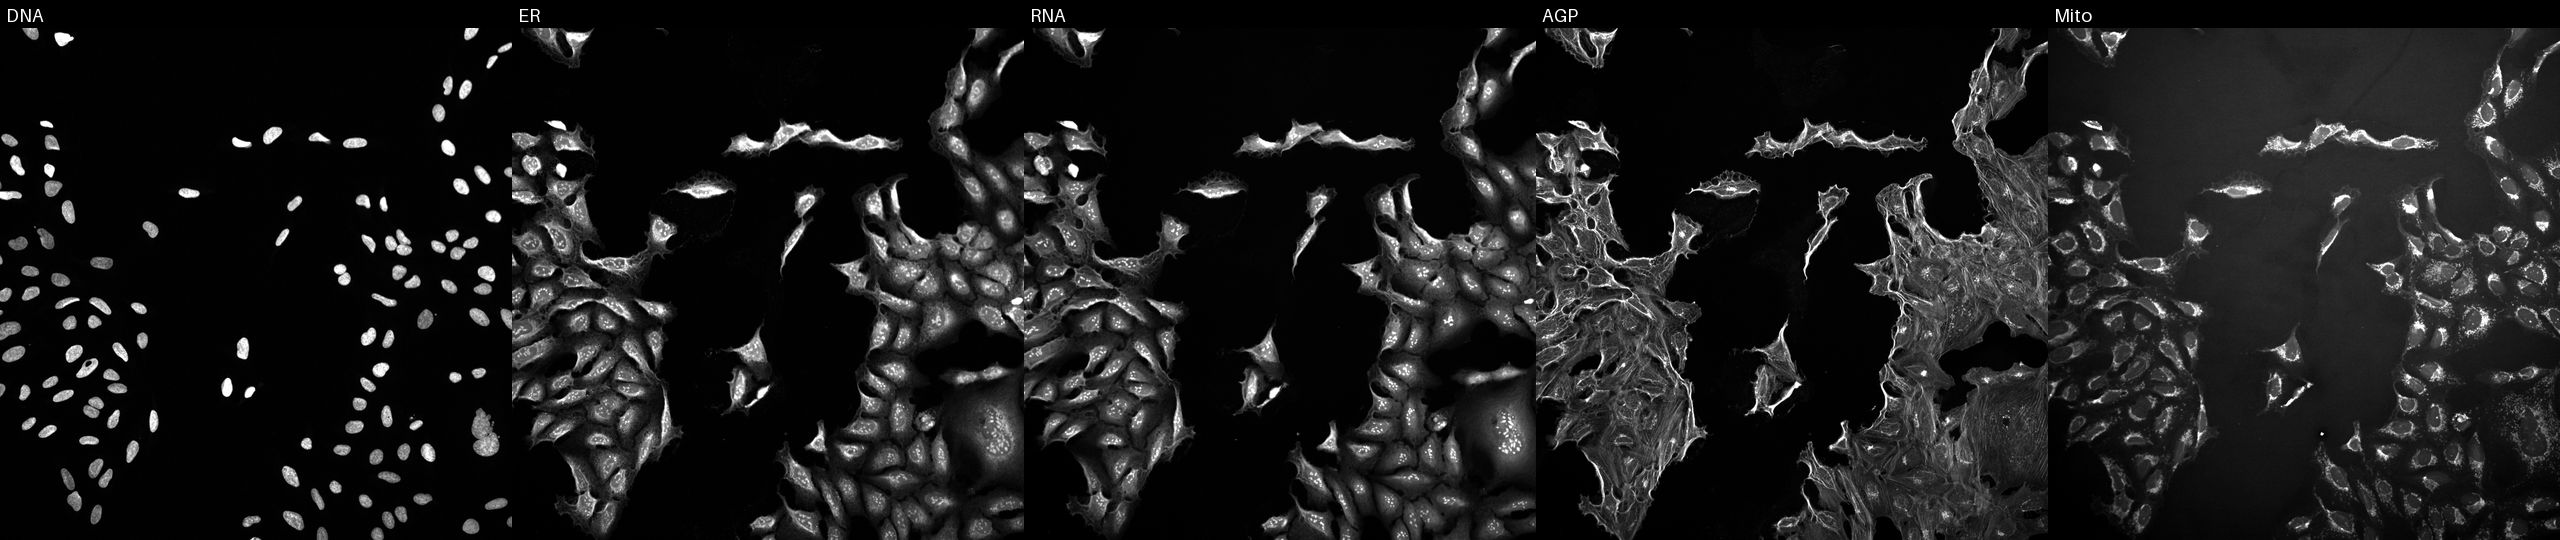
Five-channel Cell Painting image of U2OS cells treated with a small-molecule compound (InChIKey JHSXDAWGLCZYSM-UHFFFAOYSA-N) [SMILES: Cc1cc(Cl)ccc1OCCCC(O)=NO] (JUMP id JCP2022_039863). Panels show, left to right, DNA, ER, RNA, AGP, and Mito. Source 10, plate Dest210726-160150, well H10.